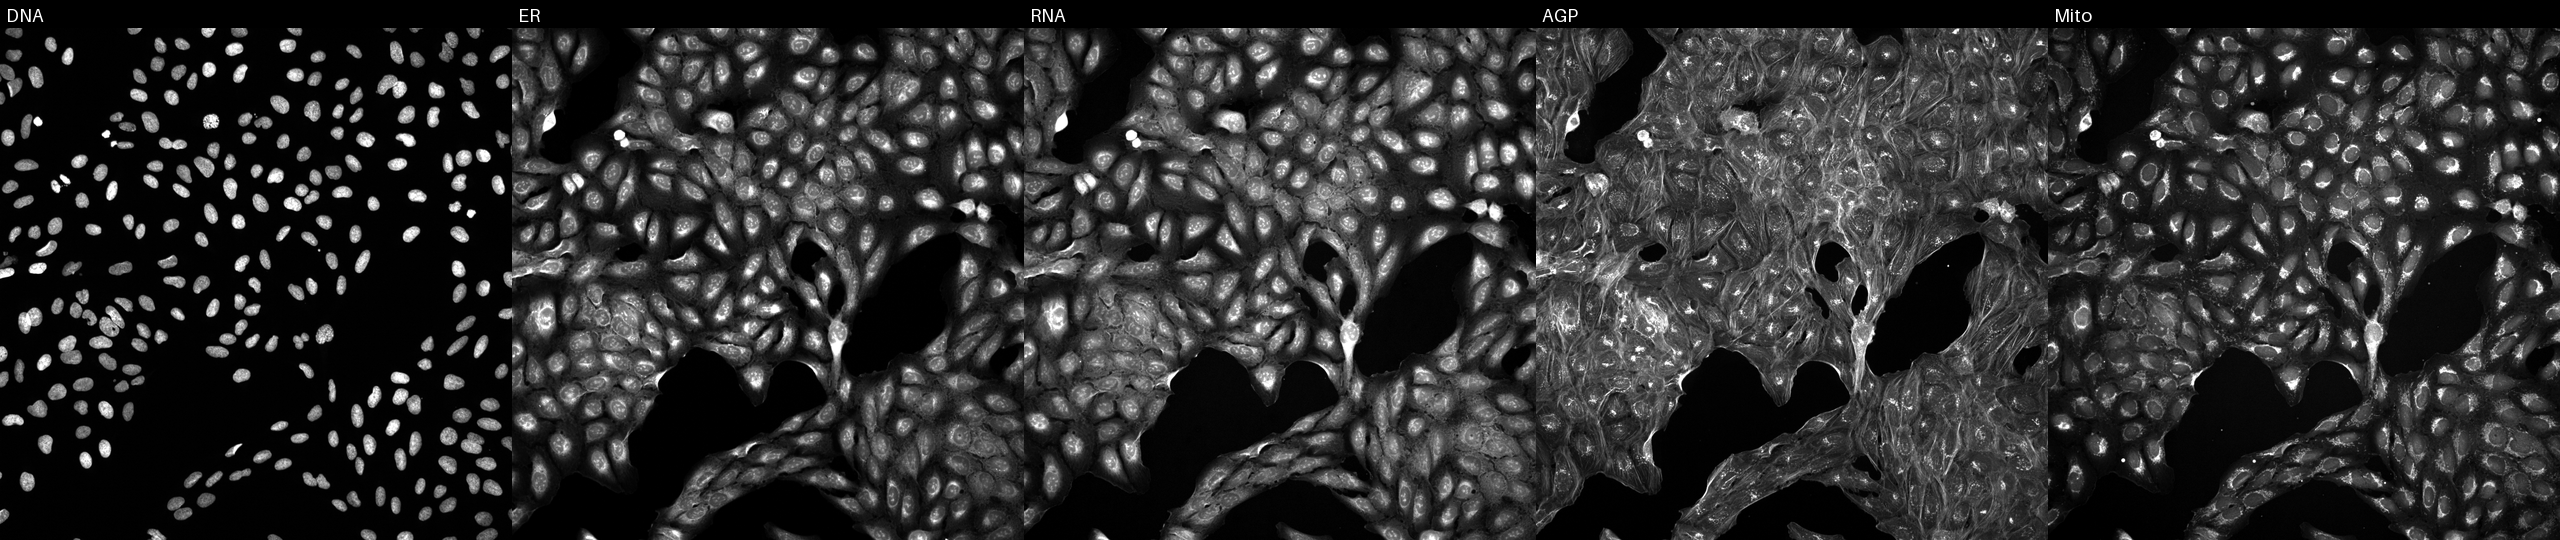
This image strip shows the five Cell Painting channels for a single field of U2OS cells treated with a small-molecule compound. Channels (left→right): DNA (nuclei); ER (endoplasmic reticulum); RNA (nucleoli and cytoplasmic RNA); AGP (actin cytoskeleton, Golgi, and plasma membrane); Mito (mitochondria).